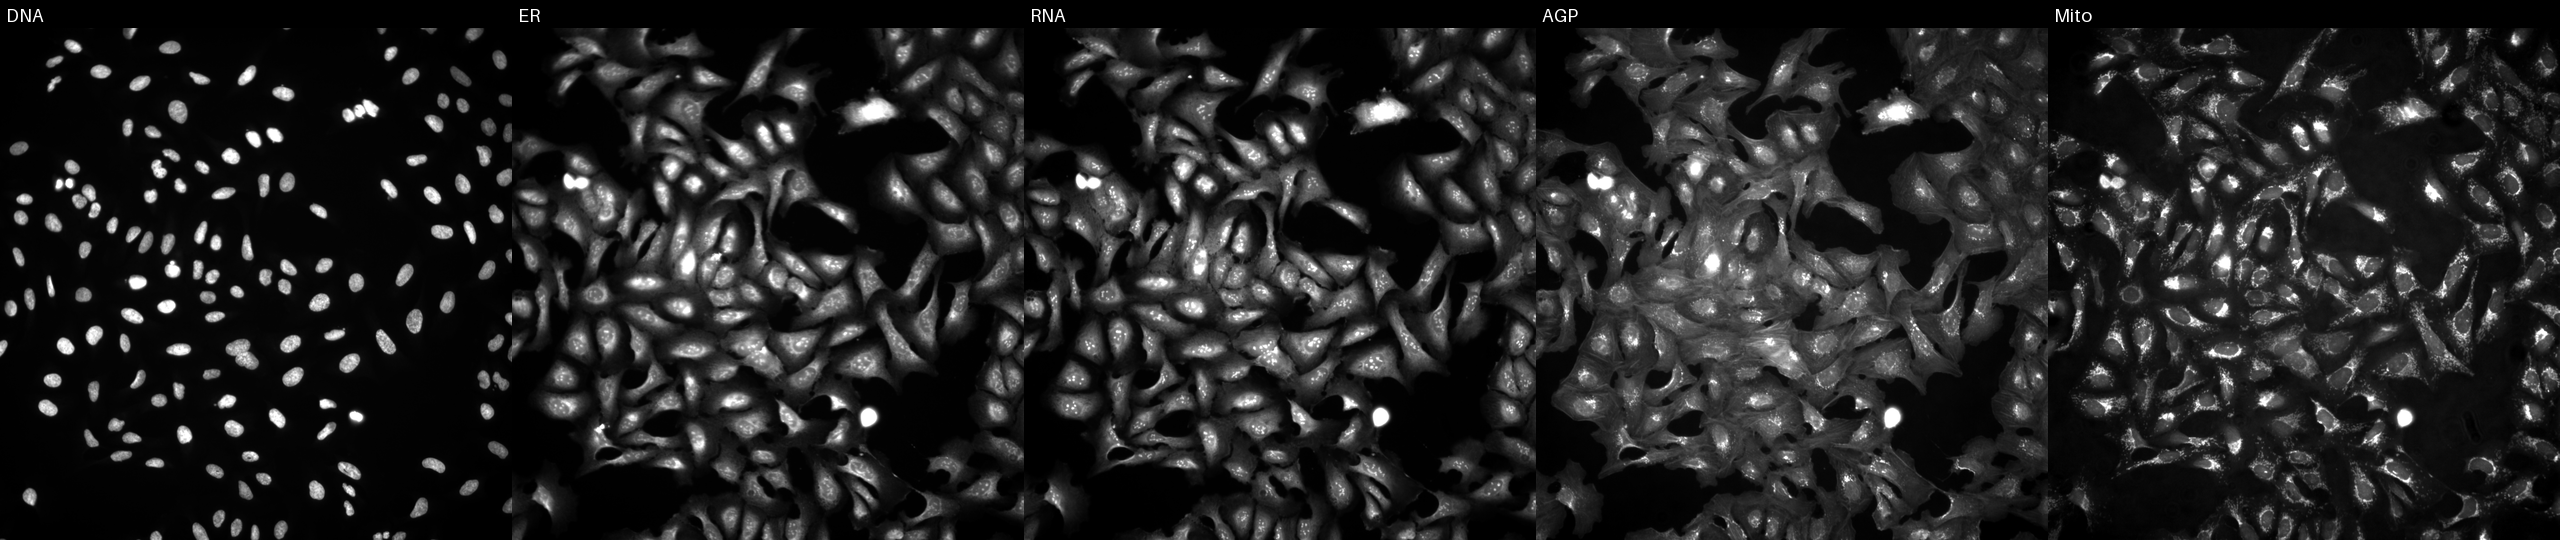
Five-channel Cell Painting image of U2OS cells untreated (empty-well control) (JUMP id JCP2022_999999). The five panels, left to right, show Hoechst 33342, concanavalin A, SYTO 14, phalloidin and WGA, MitoTracker.